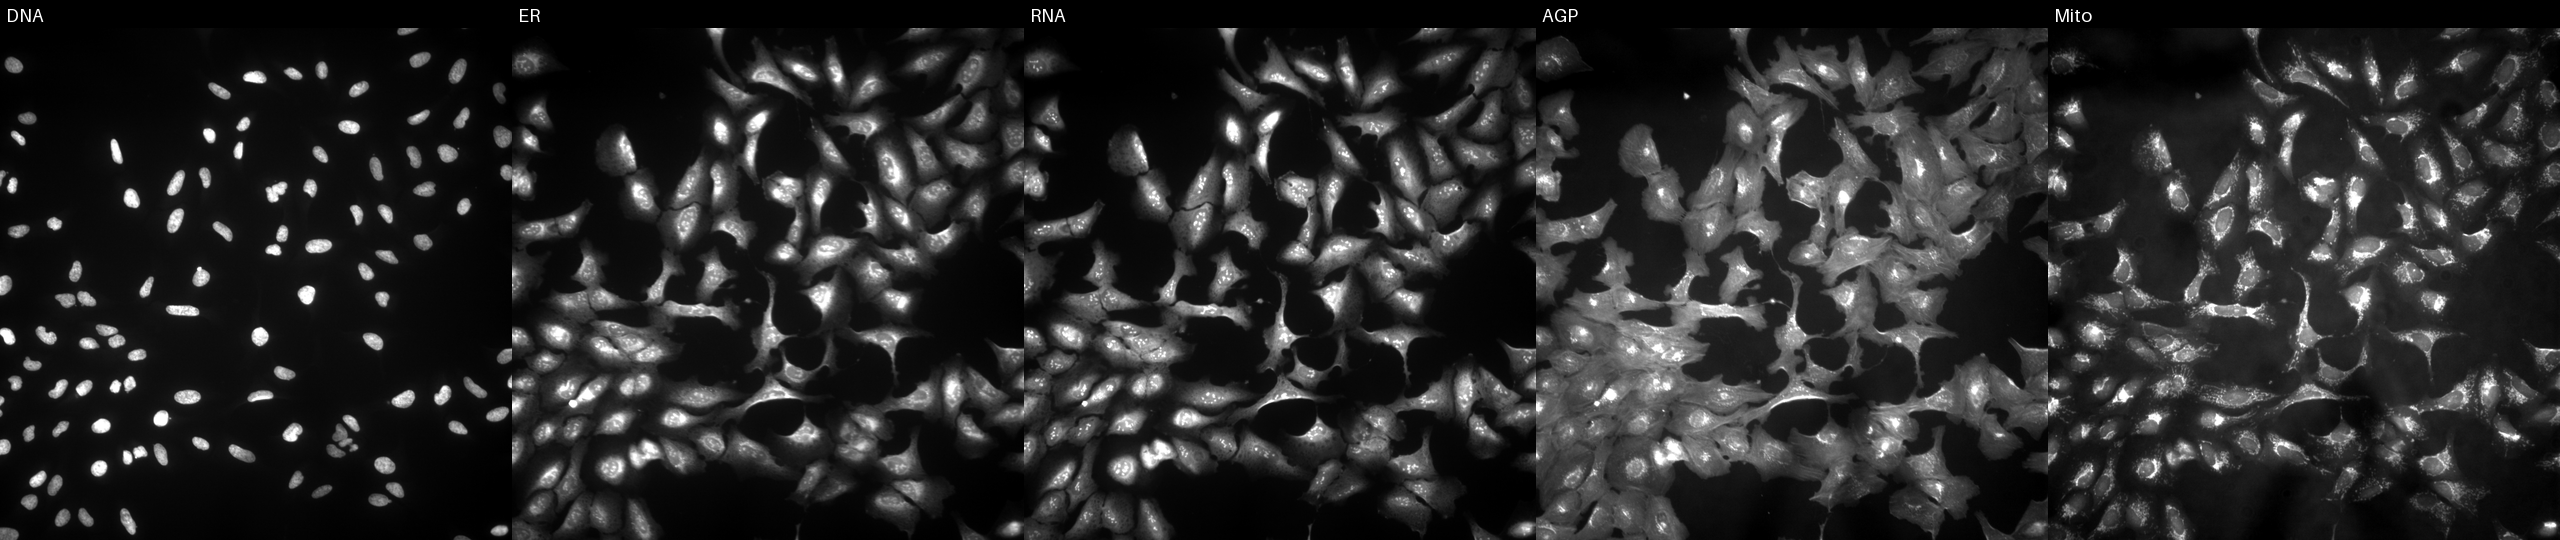
Five-channel Cell Painting image of U2OS cells transduced with an ORF construct for TRMT1L (JUMP id JCP2022_903980). Channels (left→right): DNA, ER, RNA, AGP, and Mito. Source 4, plate BR00123506, well L15.